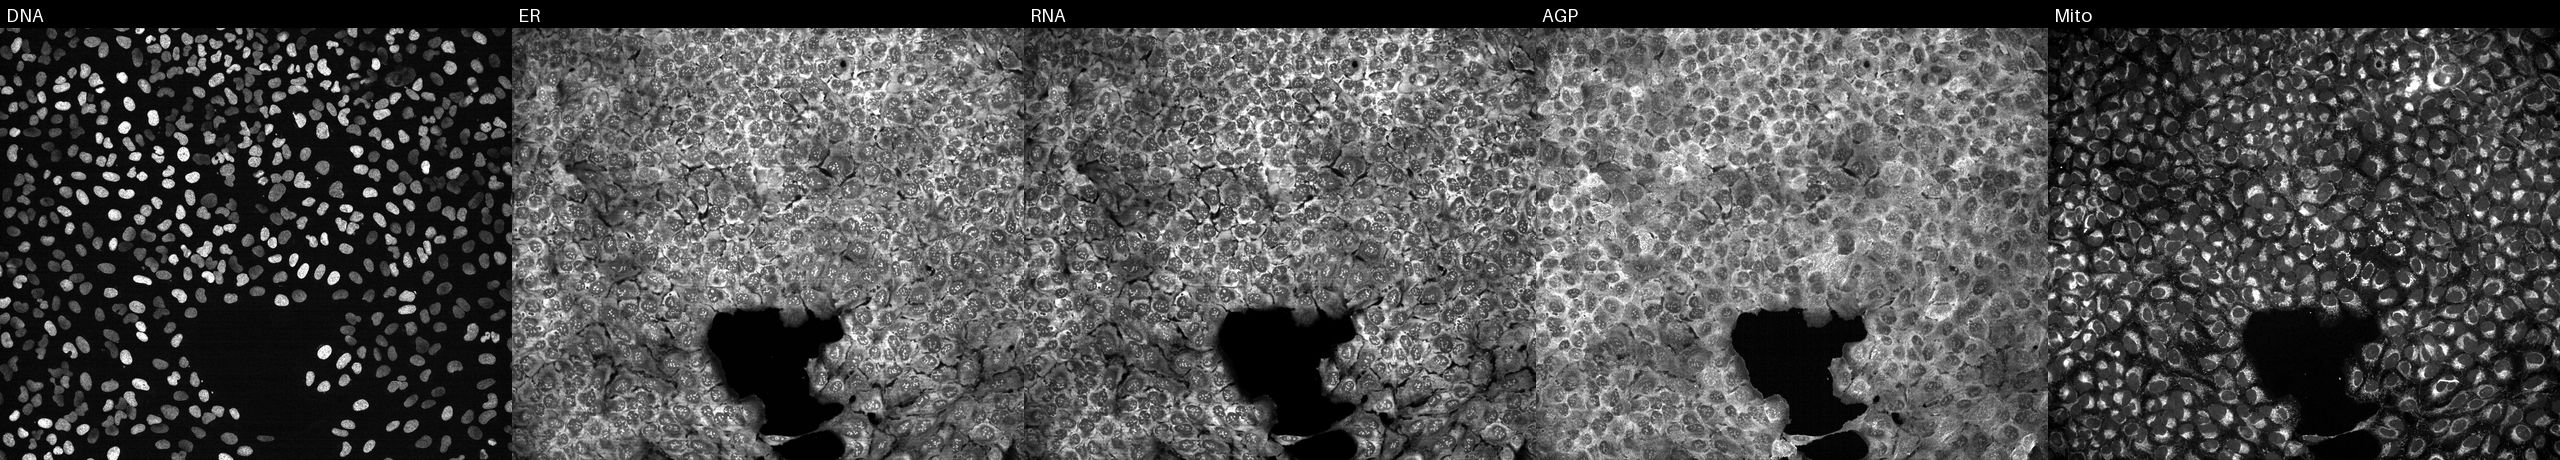
Panels show, left to right, DNA, ER, RNA, AGP, and Mito. U2OS osteosarcoma cells CRISPR-edited to disrupt SLC9A9 (JUMP id JCP2022_806599). Cell Painting assay, JUMP-CP dataset.